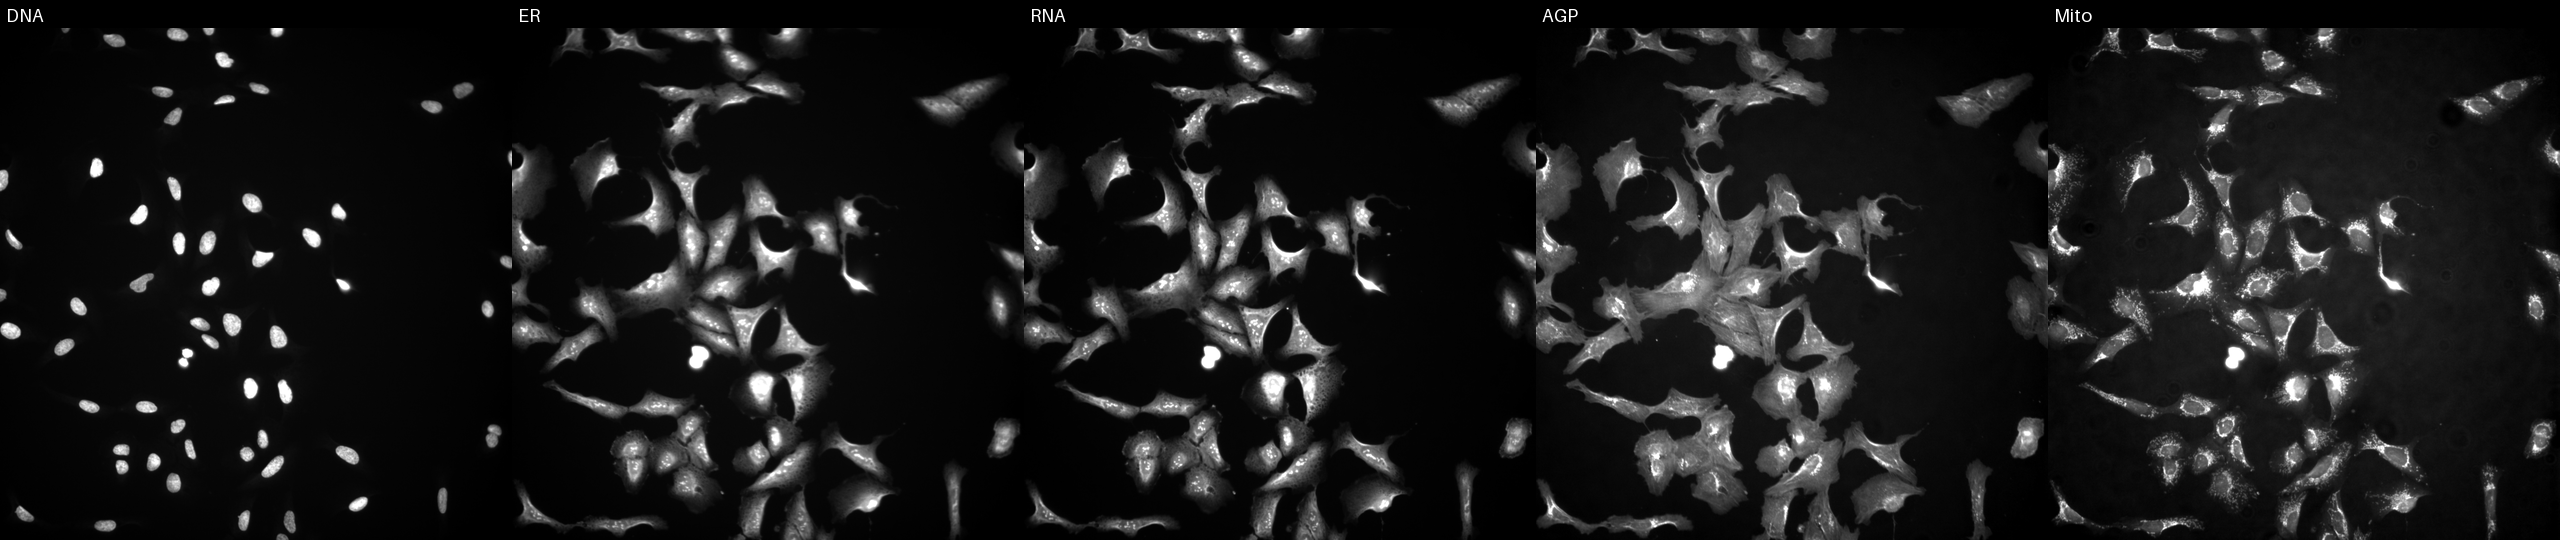
JUMP Cell Painting — ORF plate. U2OS cells with PMF1 overexpressed (ORF). Panels show, left to right, Hoechst 33342, concanavalin A, SYTO 14, phalloidin and WGA, MitoTracker. Source 4, plate BR00117035, well G16.